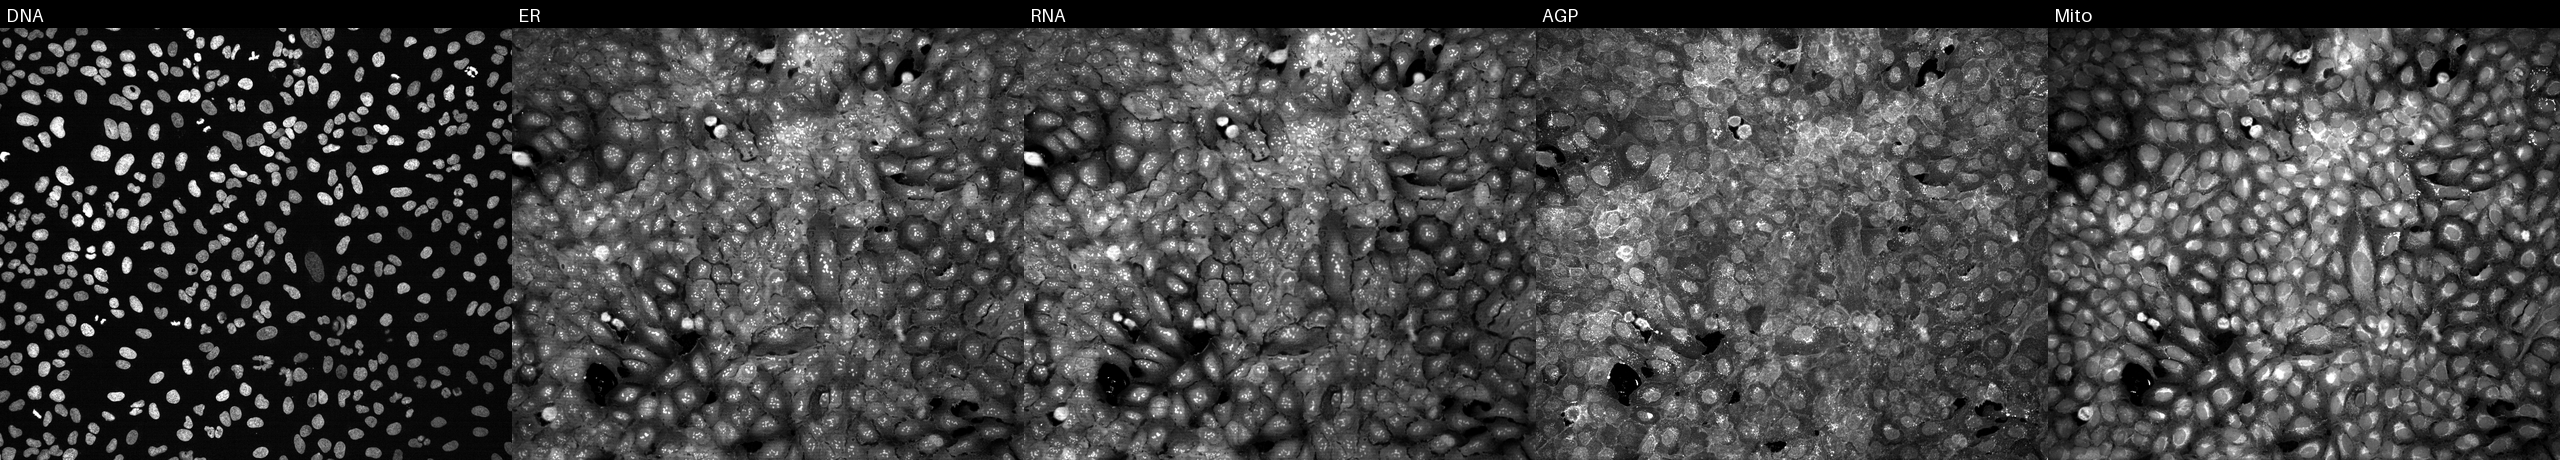
JUMP Cell Painting — CRISPR plate. U2OS cells with a non-targeting CRISPR guide (negative control). Channels (left→right): DNA (nuclei); ER (endoplasmic reticulum); RNA (nucleoli and cytoplasmic RNA); AGP (actin cytoskeleton, Golgi, and plasma membrane); Mito (mitochondria).